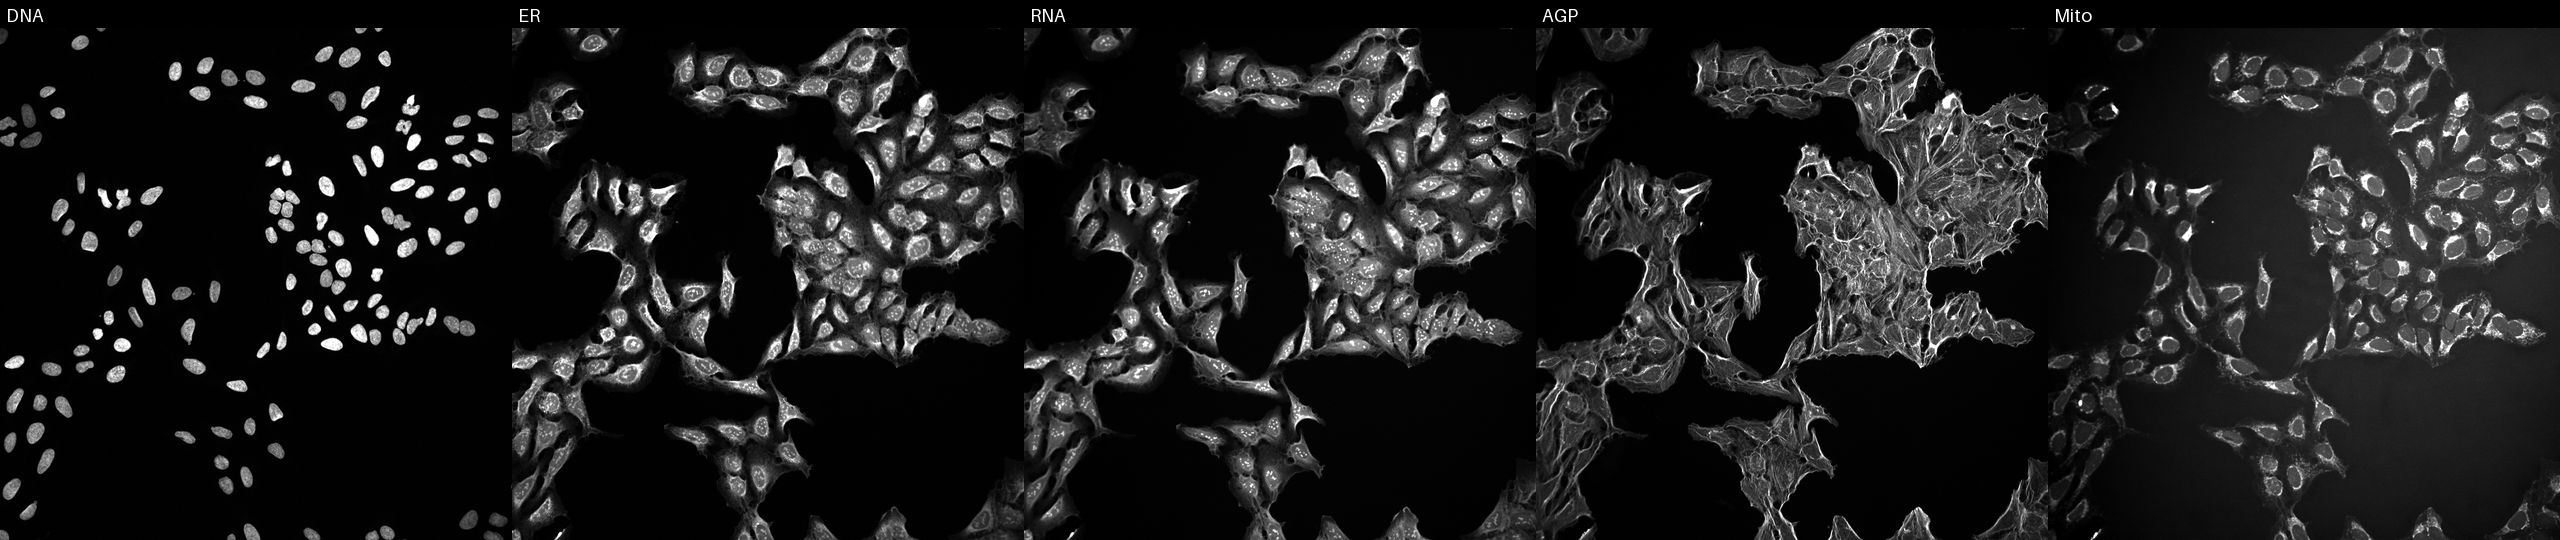
Five-channel Cell Painting image of U2OS cells perturbed with a small-molecule compound (InChIKey NLSSUSRERAMBTA-UHFFFAOYSA-N) [SMILES: O=C(Nc1ccc(N2CCC(C(=O)N3CCOCC3)CC2)cc1)c1cnc(Oc2ccccc2)nc1] (JUMP id JCP2022_059825). From left to right: DNA (nuclei); ER (endoplasmic reticulum); RNA (nucleoli and cytoplasmic RNA); AGP (actin cytoskeleton, Golgi, and plasma membrane); Mito (mitochondria). Source 10, plate Dest210727-153003, well O19.